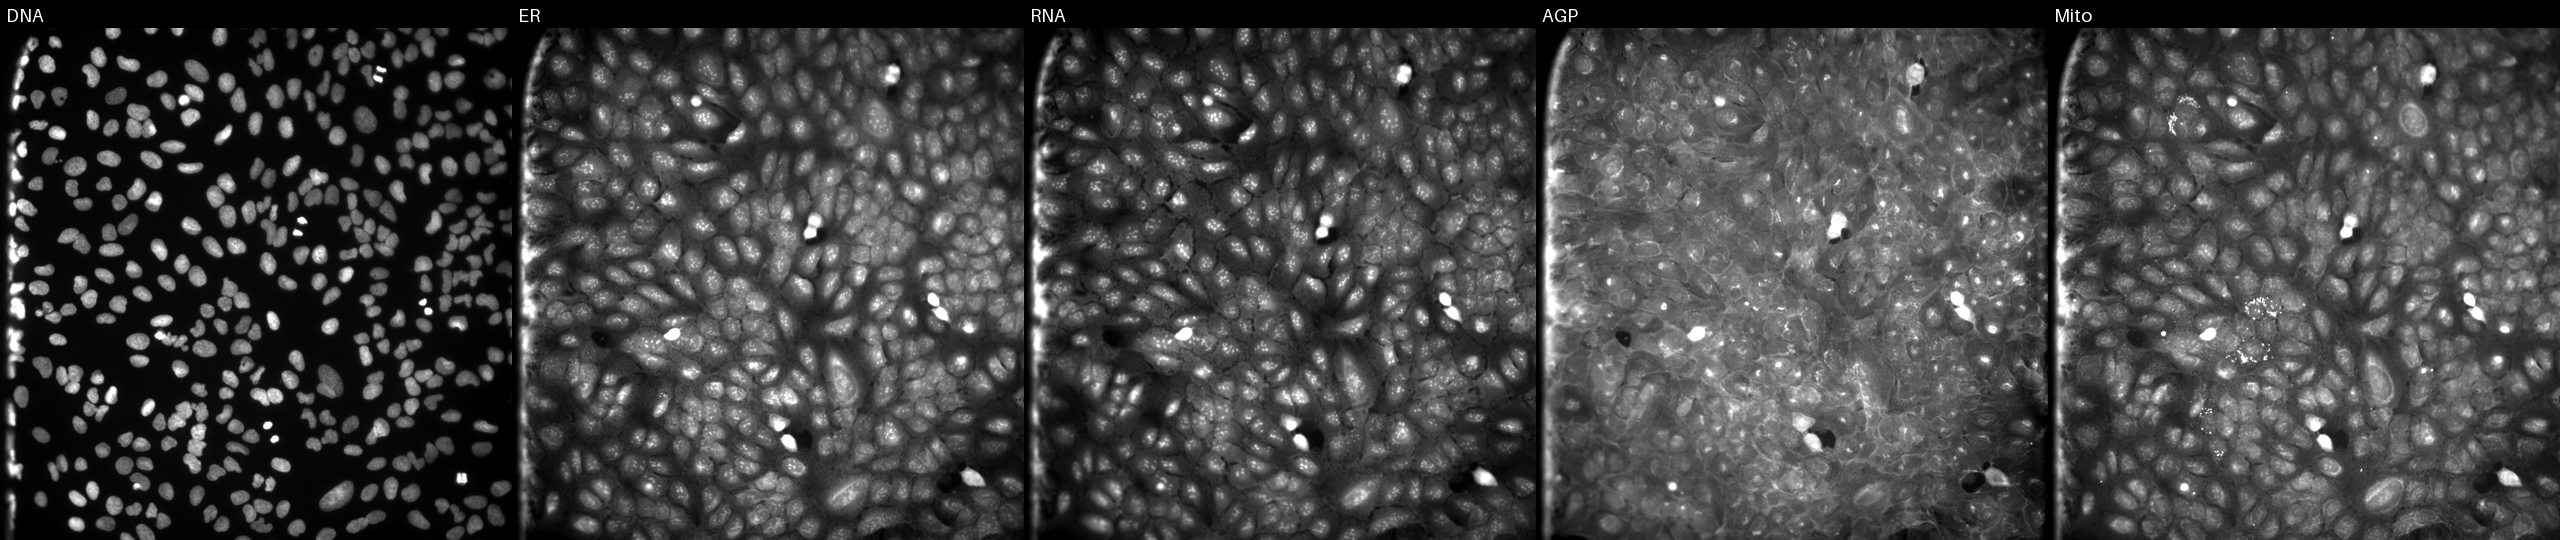
JUMP Cell Painting — COMPOUND plate. U2OS cells treated with a small-molecule compound (InChIKey LXTRSEMJAYESTO-UHFFFAOYSA-N) (JUMP id JCP2022_052395). From left to right: DNA, ER, RNA, AGP, and Mito.